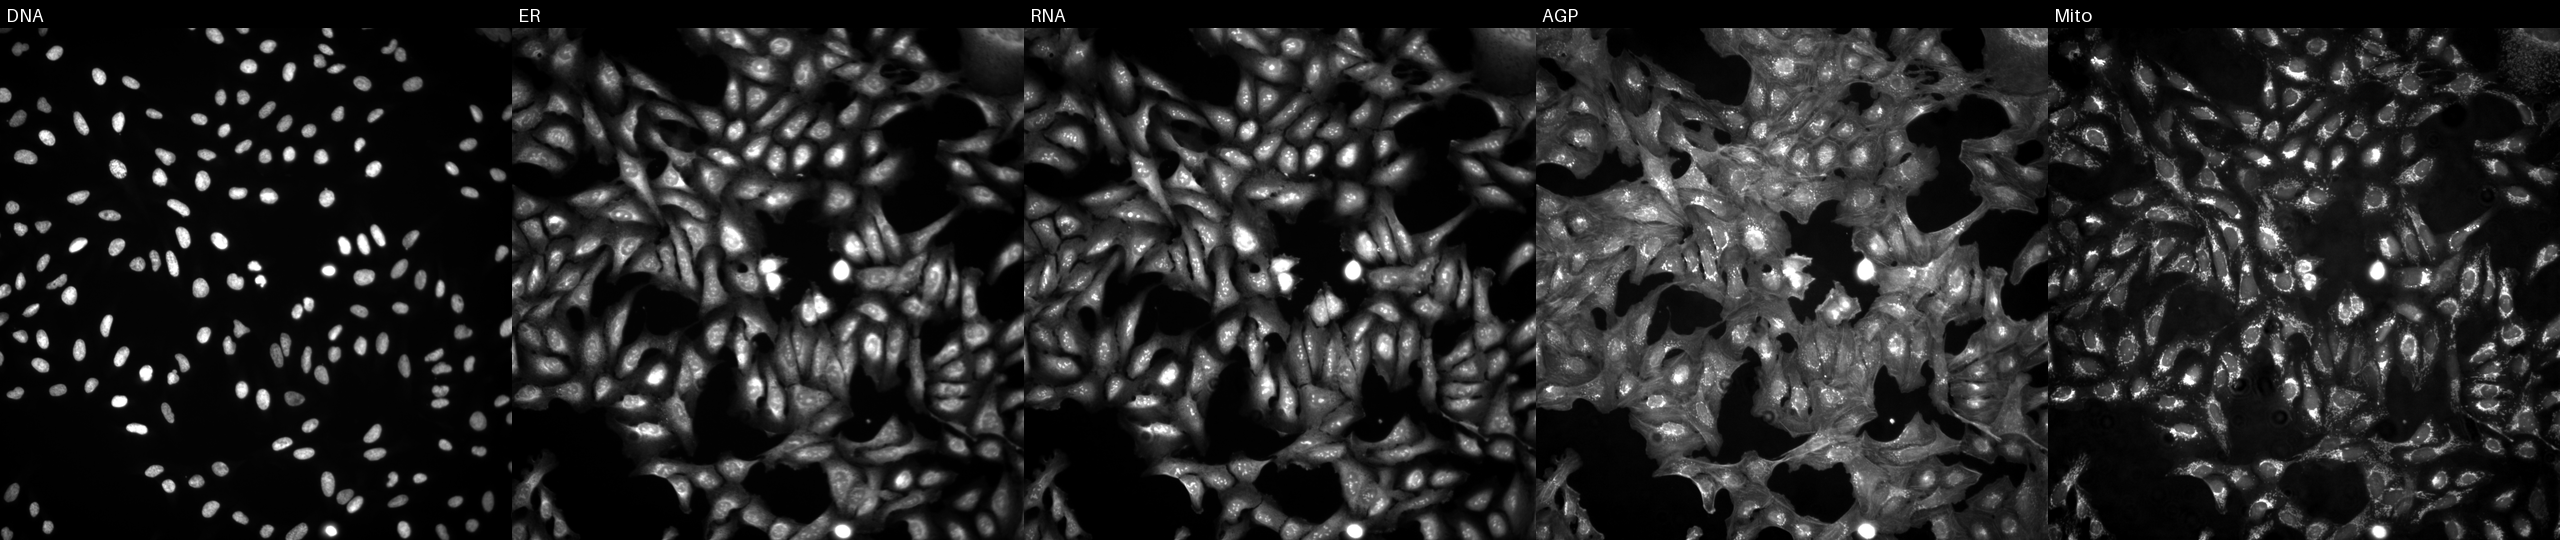
The five panels, left to right, show DNA (nuclei); ER (endoplasmic reticulum); RNA (nucleoli and cytoplasmic RNA); AGP (actin cytoskeleton, Golgi, and plasma membrane); Mito (mitochondria). U2OS osteosarcoma cells in an empty control well (no perturbation). Cell Painting assay, JUMP-CP dataset. Source 4, plate BR00124793, well P18.